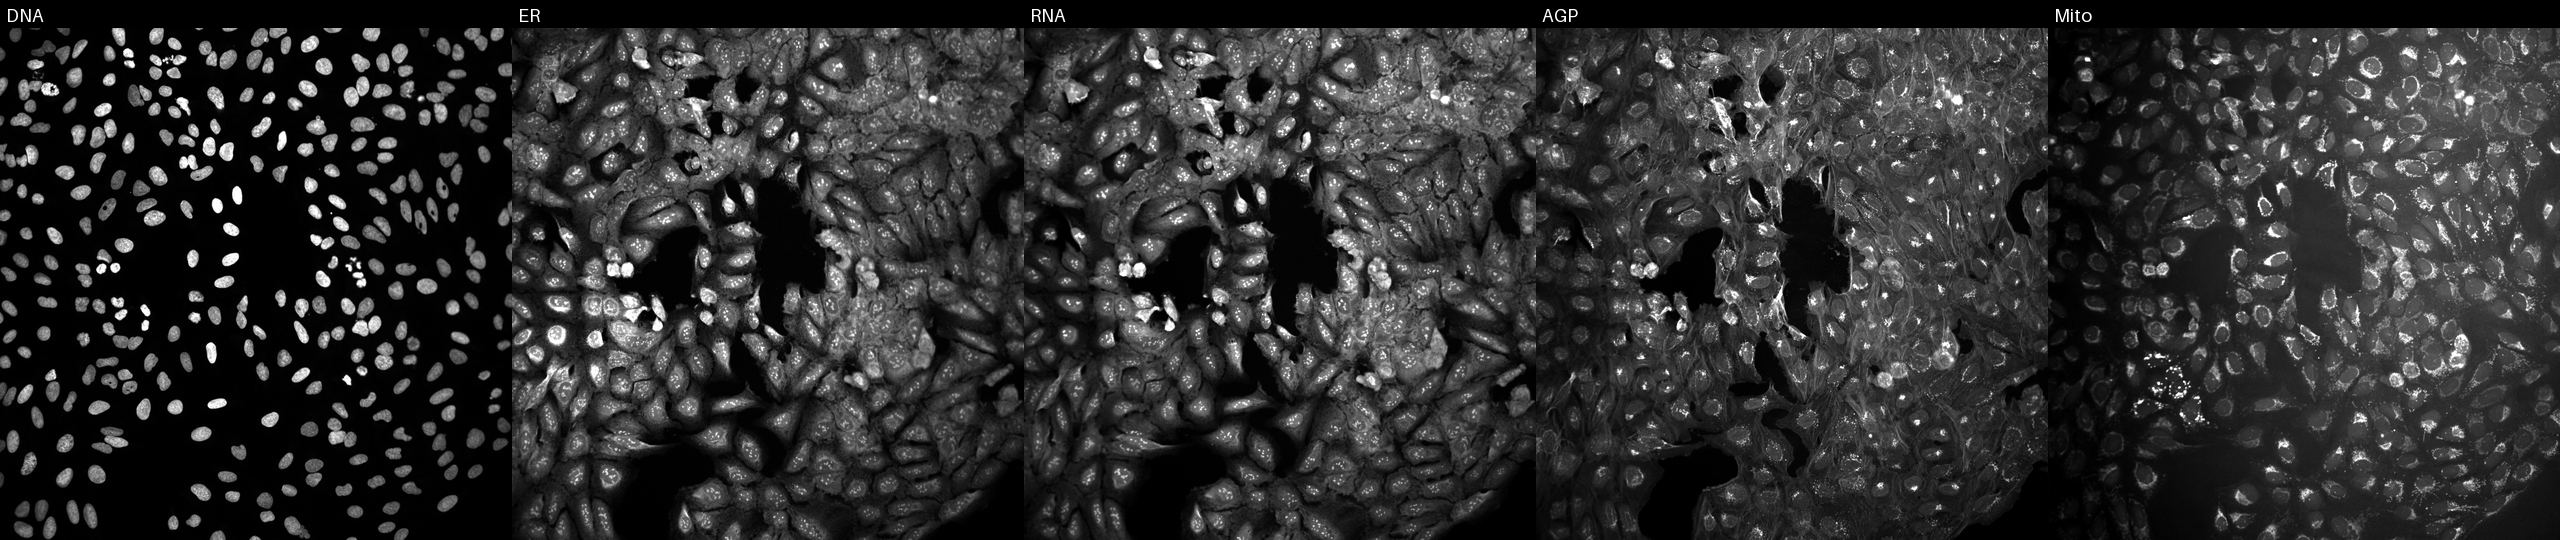
U2OS cells, Cell Painting assay, exposed to DMSO alone as a negative control. Channels (left→right): Hoechst 33342, concanavalin A, SYTO 14, phalloidin and WGA, MitoTracker. Each panel is percentile-stretched 16-bit fluorescence. Source 10, plate Dest210531-152149, well J23.